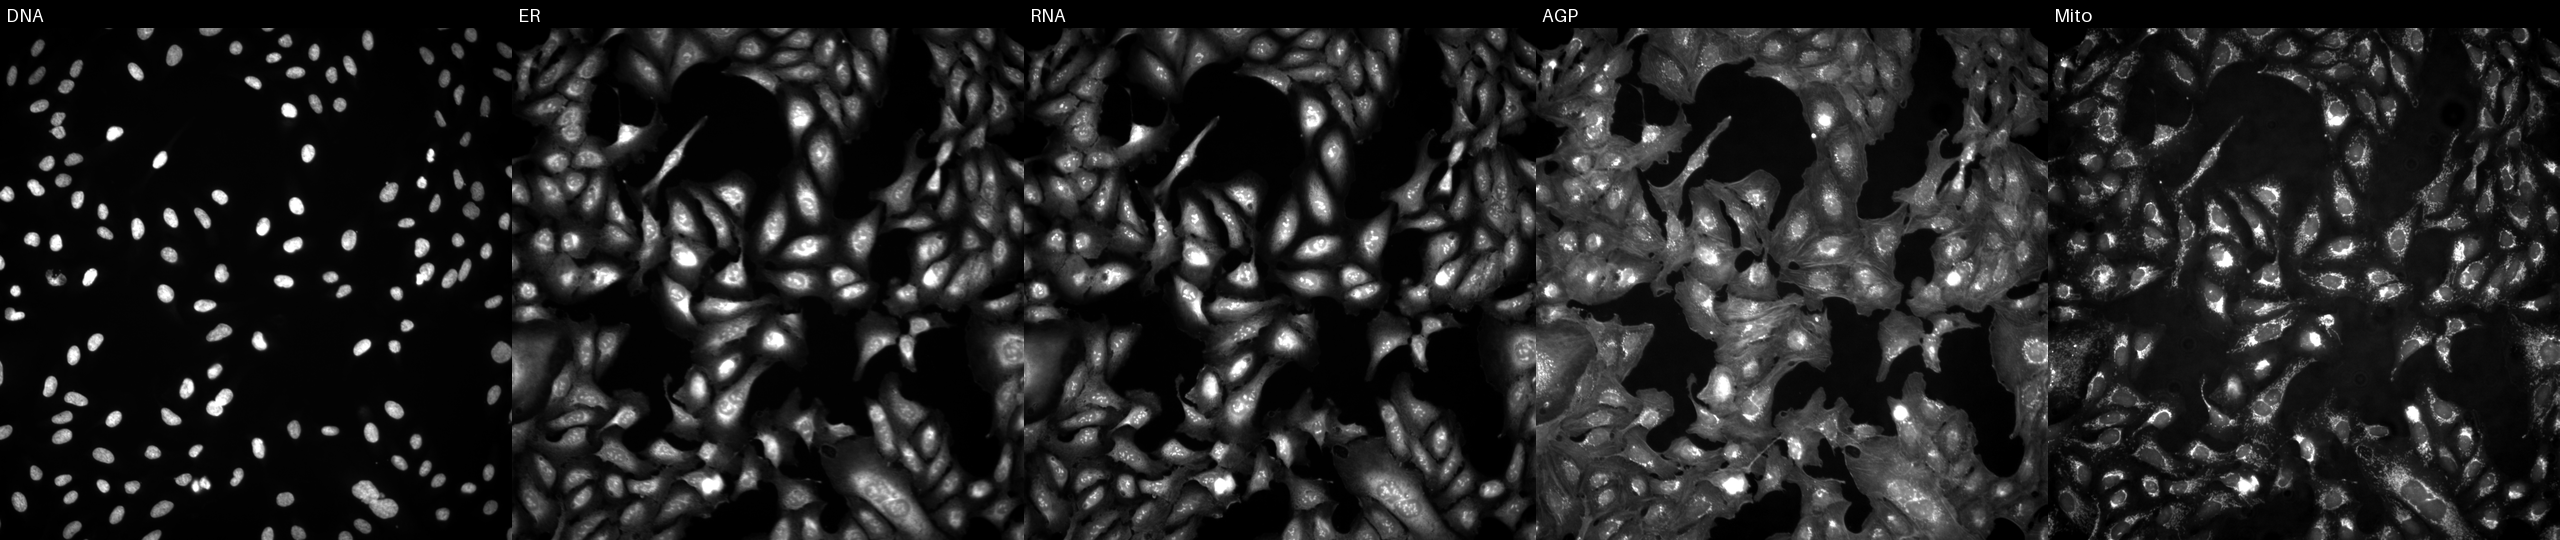
This image strip shows the five Cell Painting channels for a single field of U2OS cells in an empty control well (no perturbation) (JUMP id JCP2022_999999). From left to right: DNA (nuclei); ER (endoplasmic reticulum); RNA (nucleoli and cytoplasmic RNA); AGP (actin cytoskeleton, Golgi, and plasma membrane); Mito (mitochondria).